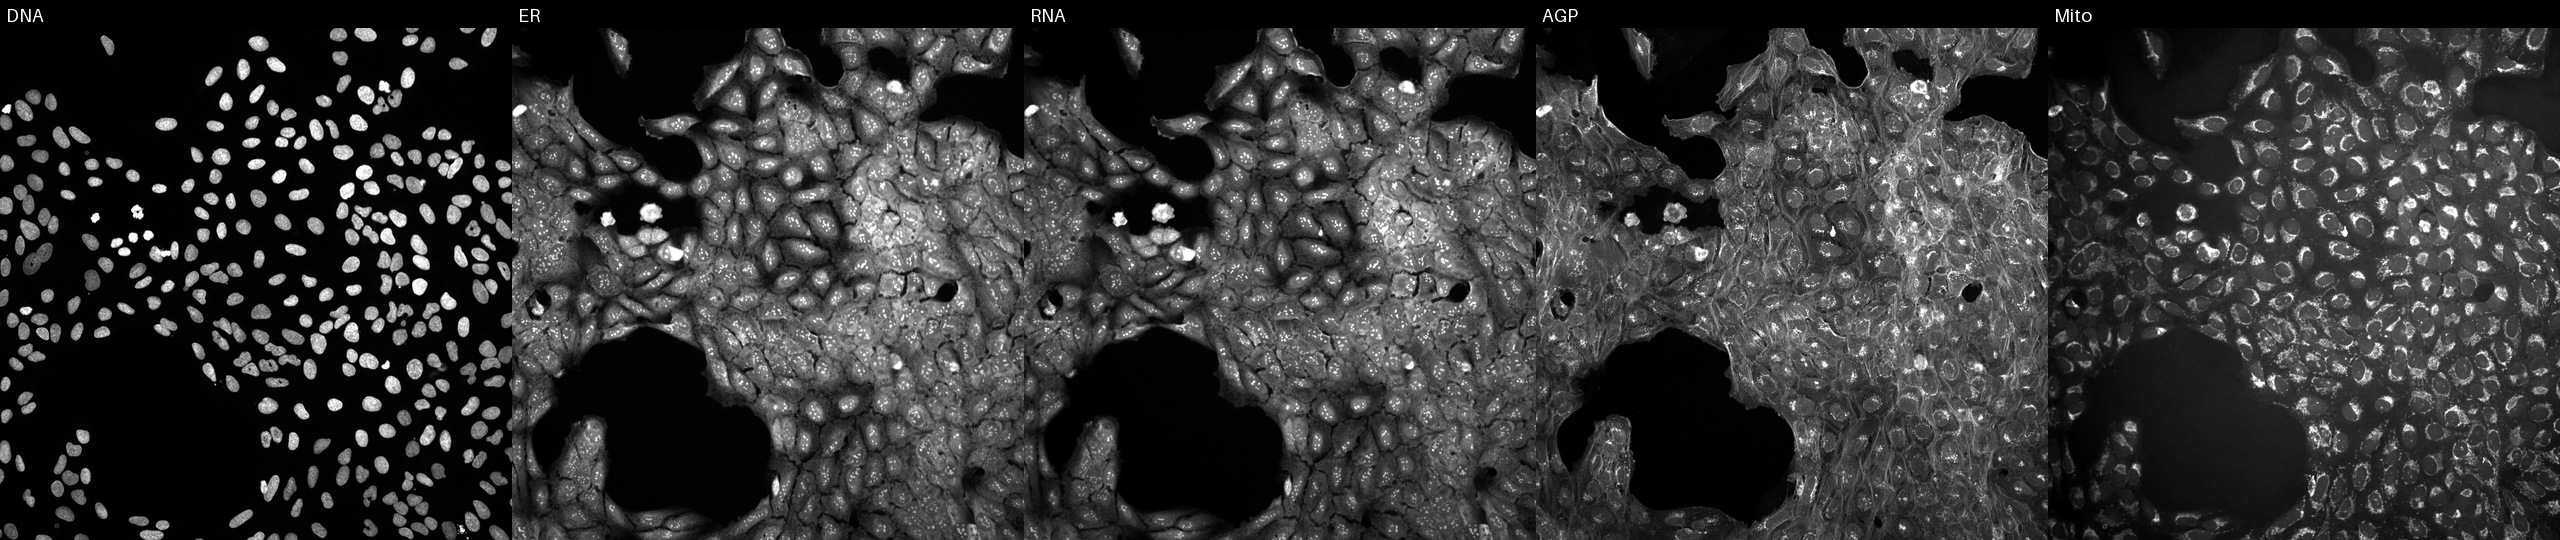
High-content fluorescence microscopy (Cell Painting). Cell line: U2OS. Perturbation: perturbed with a small-molecule compound (InChIKey IABCAPBKAAIFQI-UHFFFAOYSA-N) [SMILES: COc1ccccc1-c1cc(C2CN3CCC2CC3CNCc2cccc(C#N)c2)n(C)n1]. The five panels, left to right, show Hoechst 33342, concanavalin A, SYTO 14, phalloidin and WGA, MitoTracker. Source 10, plate Dest210531-152149, well K10.